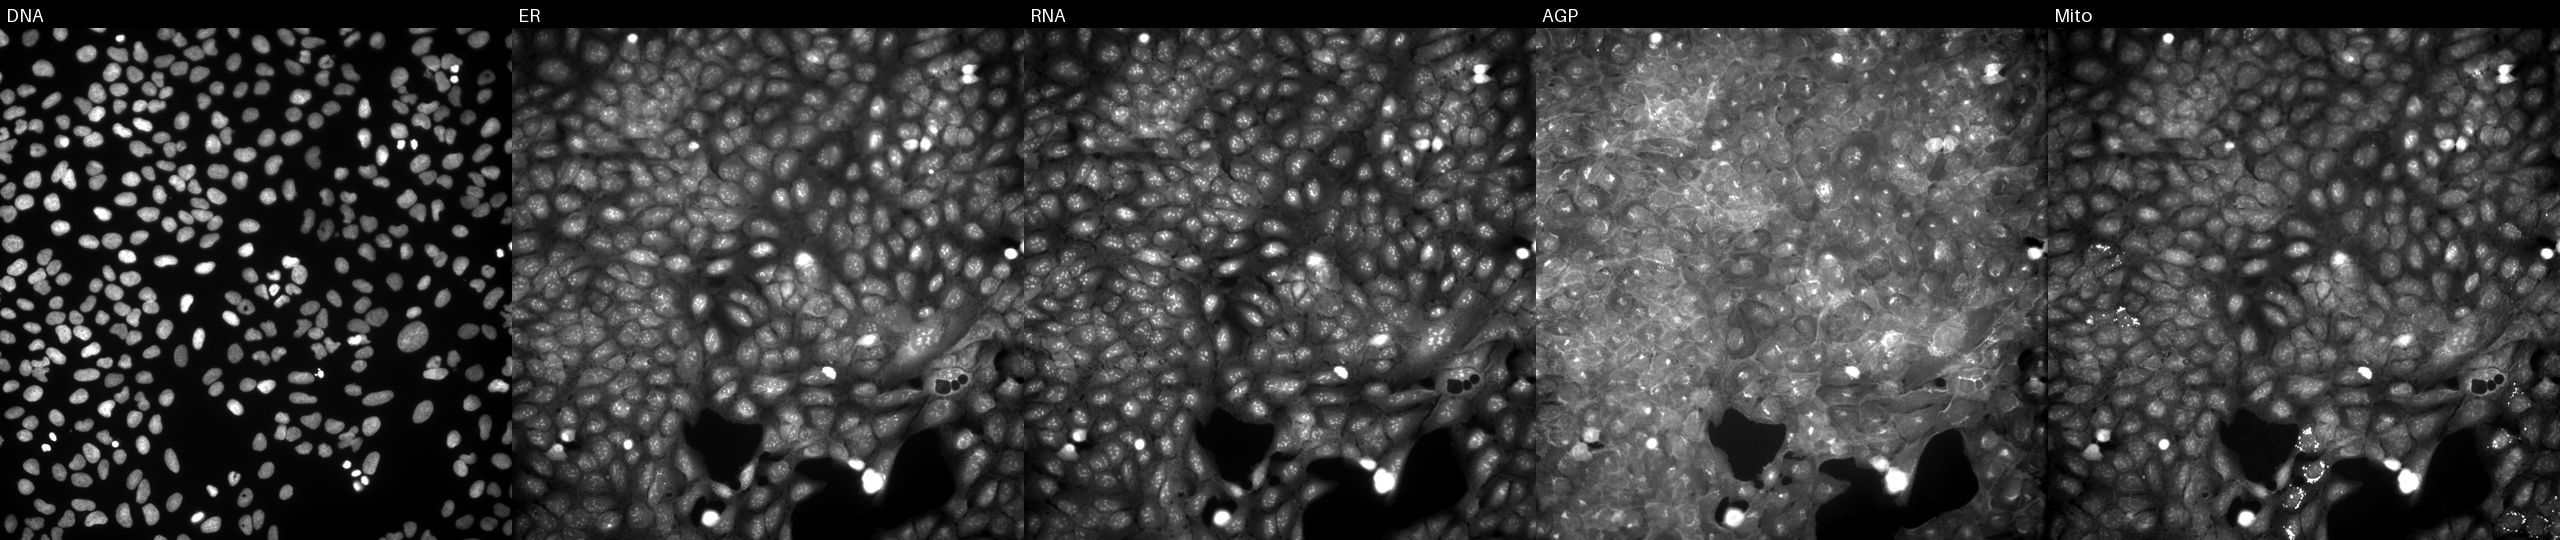
JUMP Cell Painting — COMPOUND plate. U2OS cells exposed to a small-molecule compound. The five panels, left to right, show DNA, ER, RNA, AGP, and Mito.